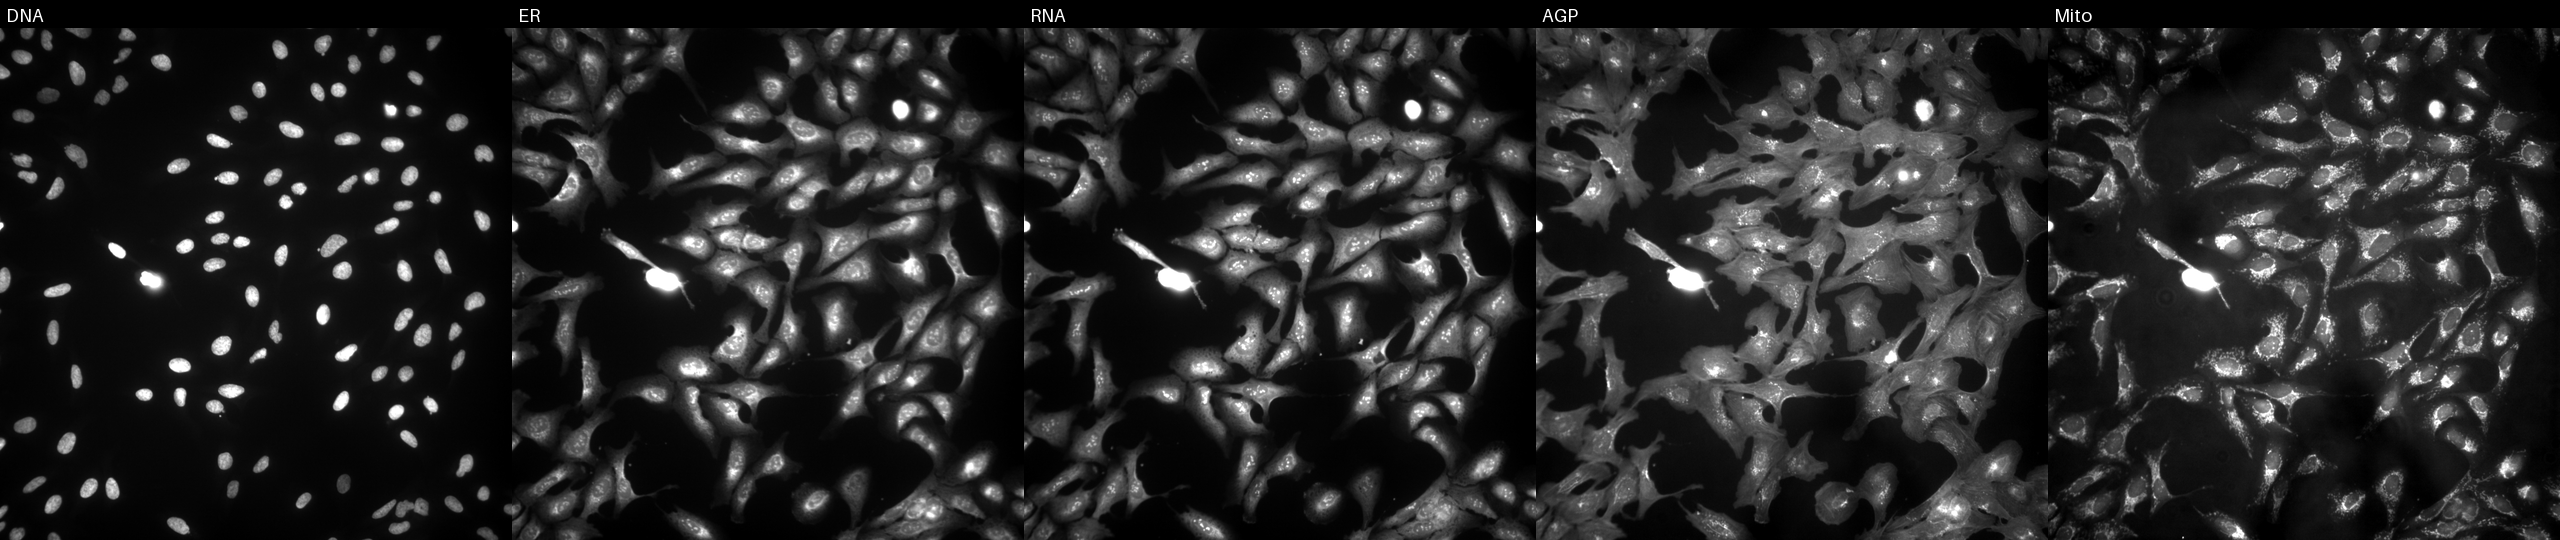
Channels (left→right): DNA, ER, RNA, AGP, and Mito. U2OS osteosarcoma cells transduced with an ORF construct for GMPPA (JUMP id JCP2022_902915). Cell Painting assay, JUMP-CP dataset.